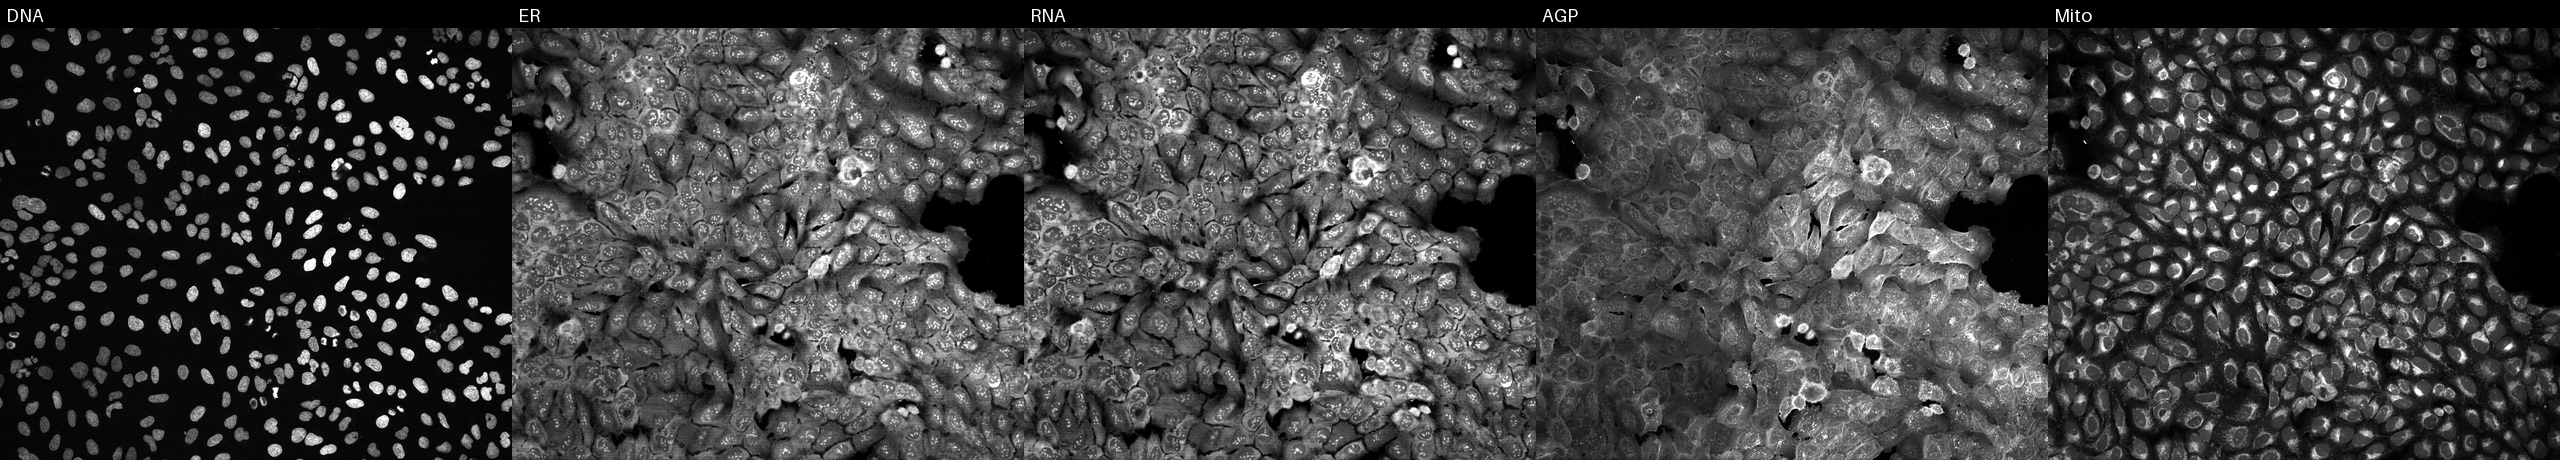
U2OS cells, Cell Painting assay, CRISPR-edited to disrupt TMPRSS5. Panels show, left to right, DNA, ER, RNA, AGP, and Mito. Each panel is percentile-stretched 16-bit fluorescence. Source 13, plate CP-CC9-R6-19, well K13.